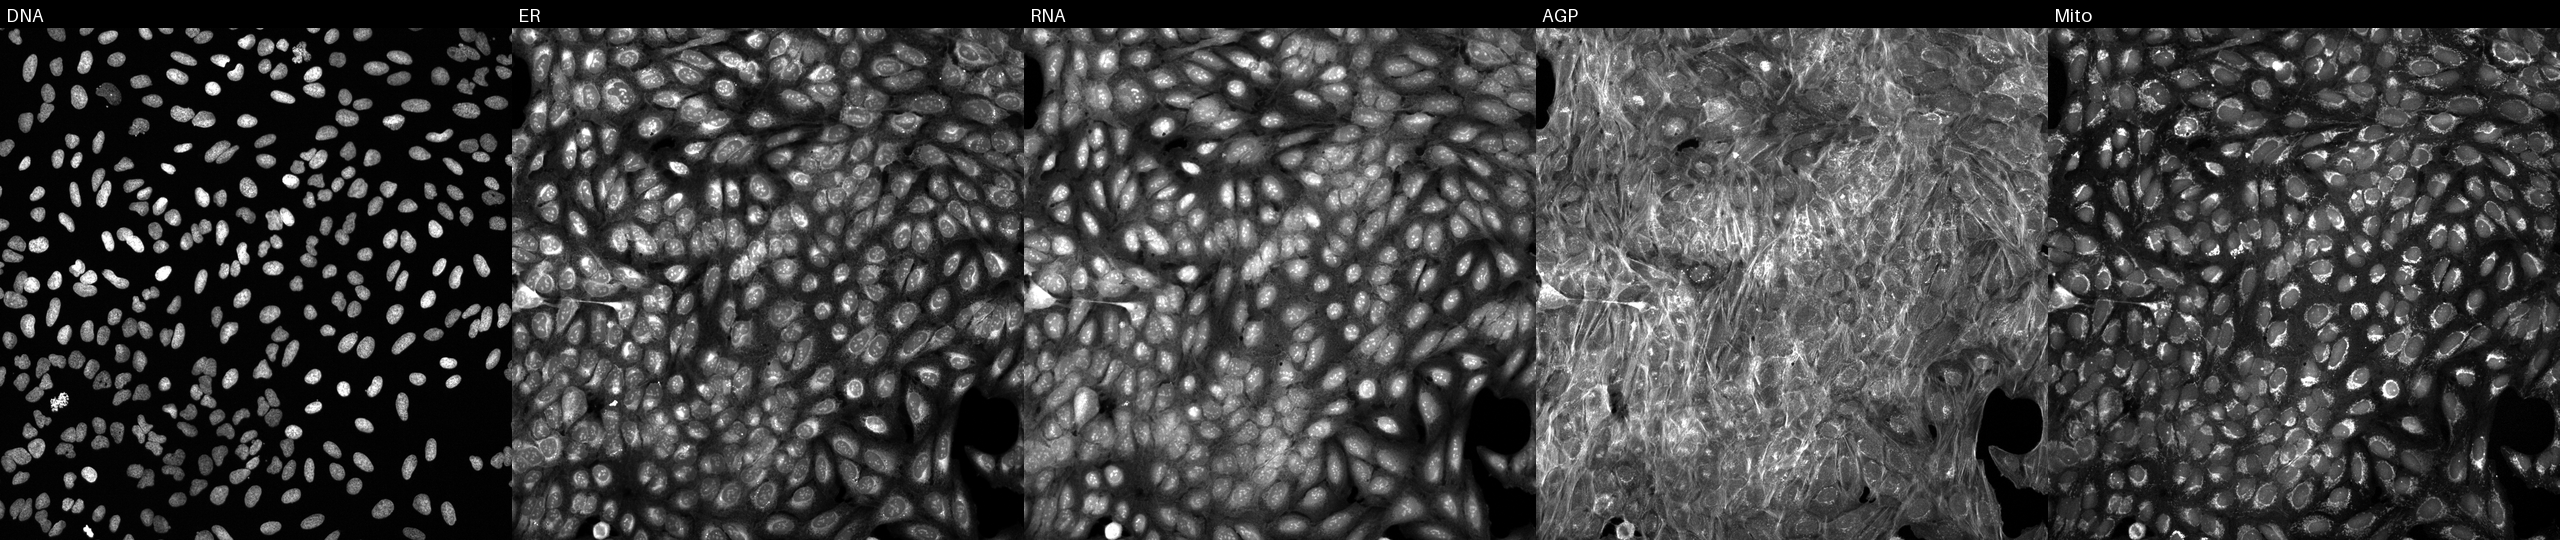
U2OS cells, Cell Painting assay, treated with a small-molecule compound (InChIKey ROBYKNONIPZMTK-UHFFFAOYSA-N). From left to right: Hoechst 33342, concanavalin A, SYTO 14, phalloidin and WGA, MitoTracker. Each panel is percentile-stretched 16-bit fluorescence.